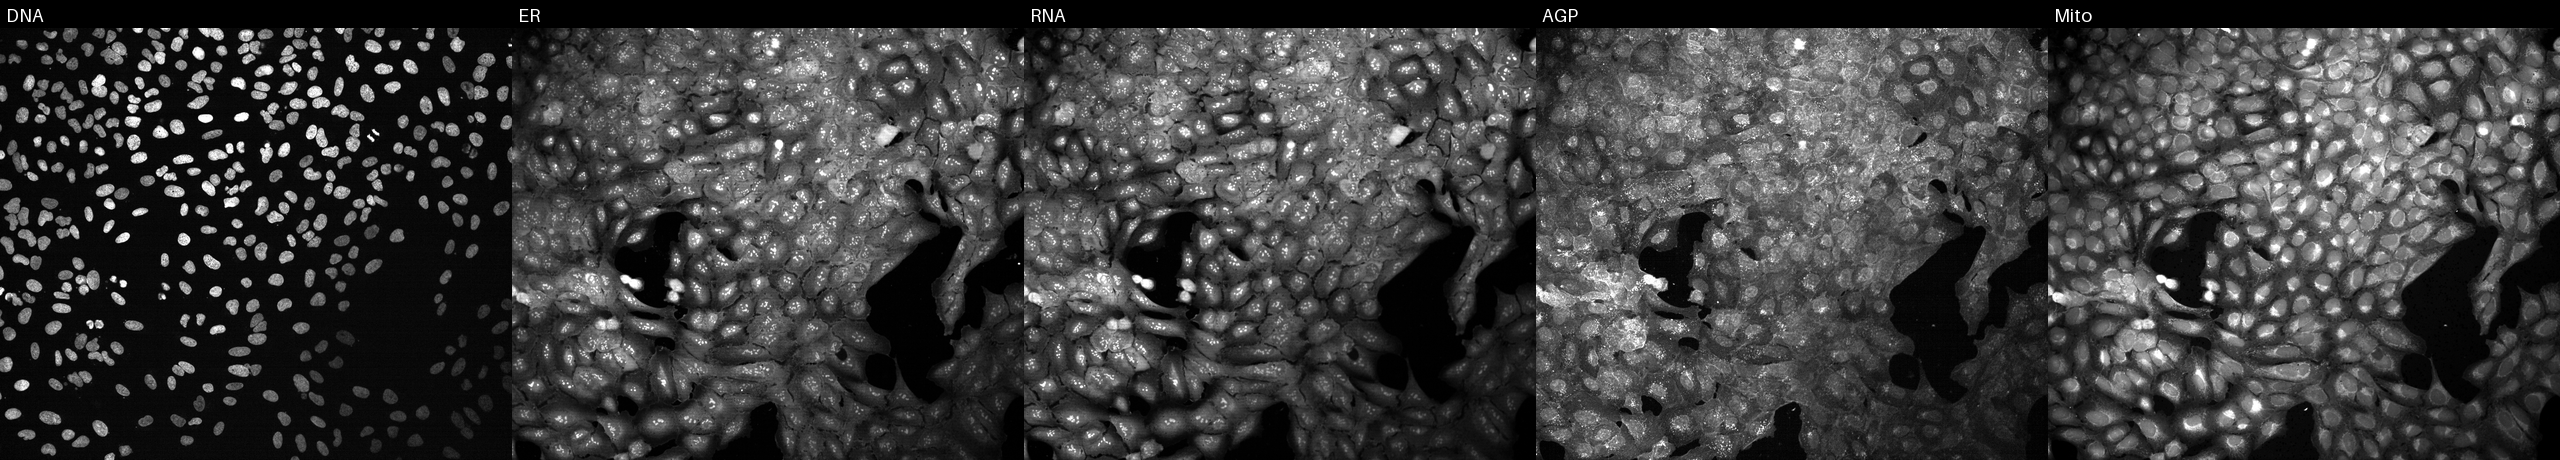
U2OS cells, Cell Painting assay, CRISPR-edited to disrupt DIO2 (JUMP id JCP2022_801817). Panels show, left to right, DNA (nuclei); ER (endoplasmic reticulum); RNA (nucleoli and cytoplasmic RNA); AGP (actin cytoskeleton, Golgi, and plasma membrane); Mito (mitochondria). Each panel is percentile-stretched 16-bit fluorescence.